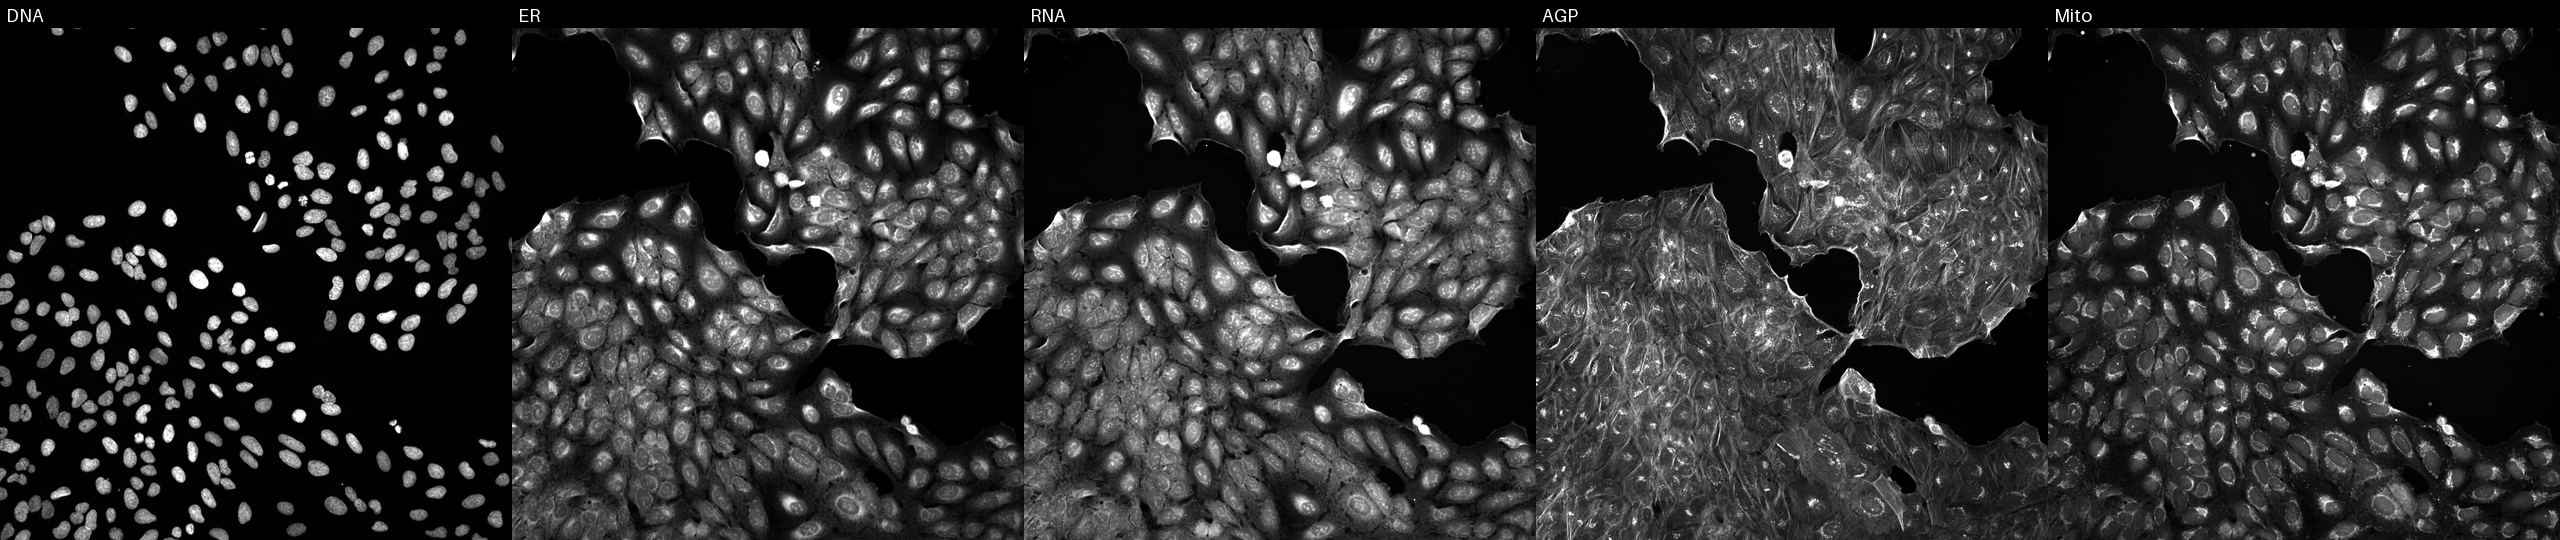
JUMP Cell Painting — TARGET2 plate. U2OS cells treated with a small-molecule compound (InChIKey PYEFPDQFAZNXLI-UHFFFAOYSA-N). The five panels, left to right, show DNA (nuclei); ER (endoplasmic reticulum); RNA (nucleoli and cytoplasmic RNA); AGP (actin cytoskeleton, Golgi, and plasma membrane); Mito (mitochondria). Source 5, plate ACPJUM051, well J11.